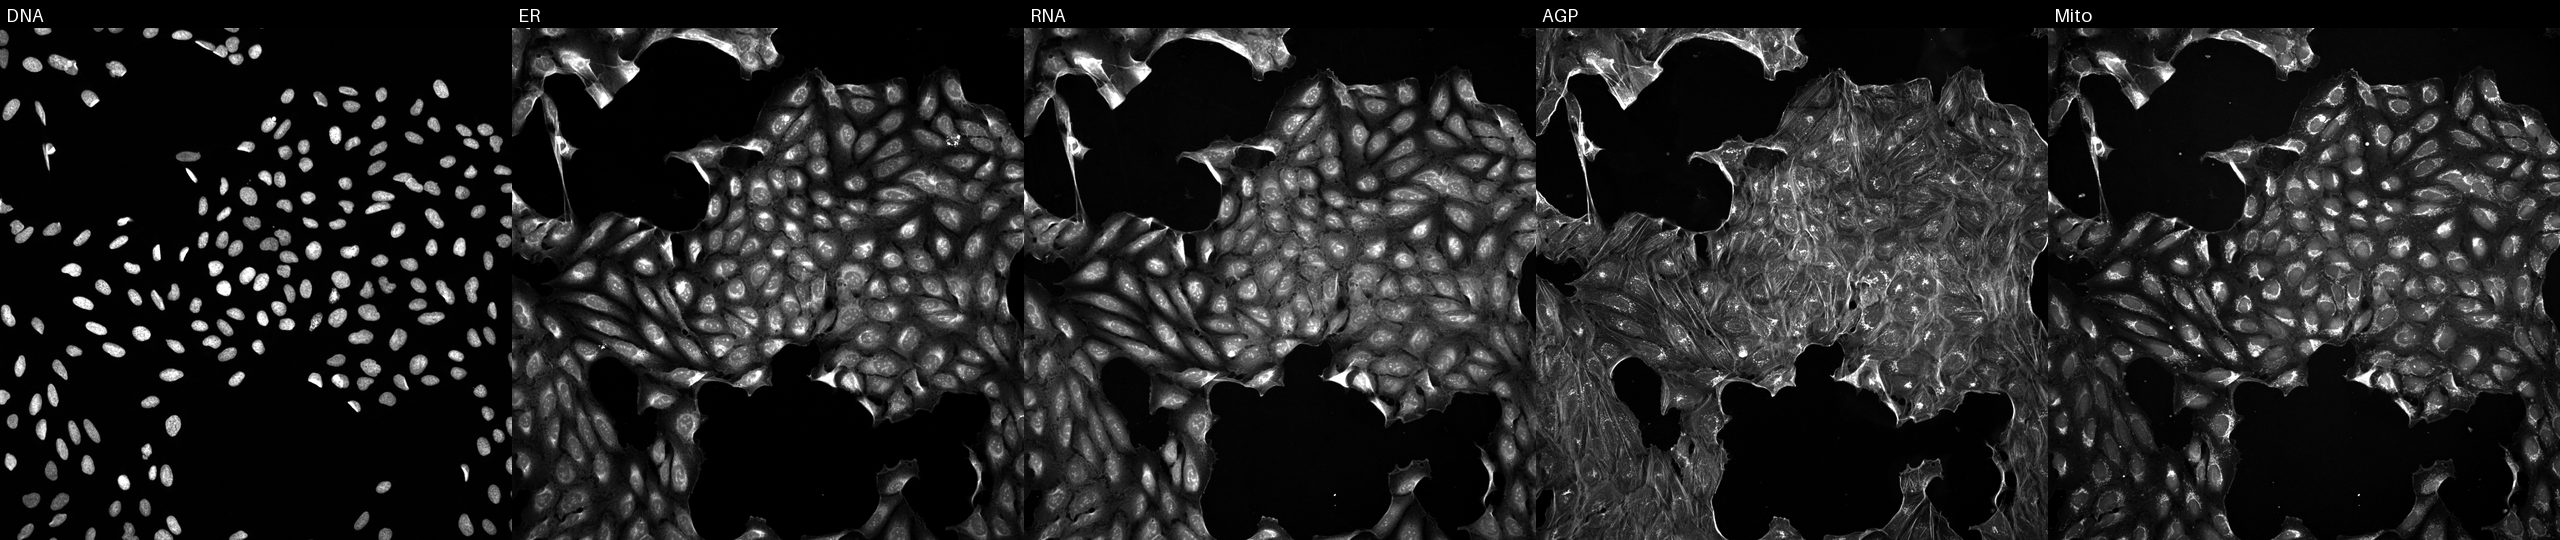
Five-channel Cell Painting image of U2OS cells treated with a small-molecule compound (InChIKey YGSDEFSMJLZEOE-UHFFFAOYSA-N). Panels show, left to right, Hoechst 33342, concanavalin A, SYTO 14, phalloidin and WGA, MitoTracker. Source 5, plate ACPJUM051, well A04.